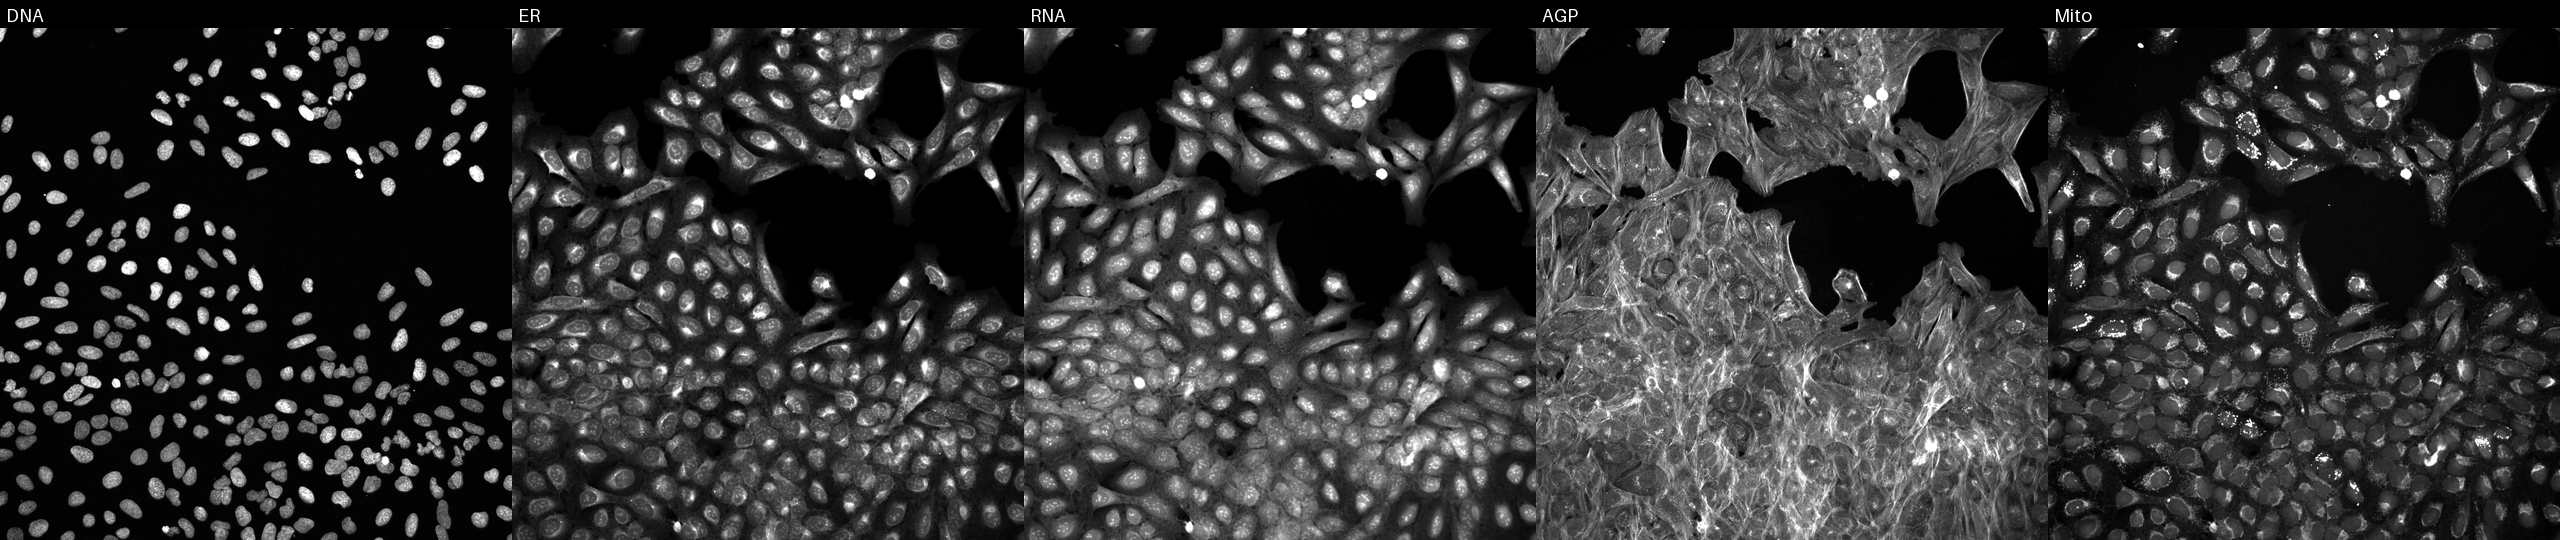
High-content fluorescence microscopy (Cell Painting). Cell line: U2OS. Perturbation: treated with a small-molecule compound (InChIKey ODUOJXZPIYUATO-UHFFFAOYSA-N). Panels show, left to right, DNA, ER, RNA, AGP, and Mito.